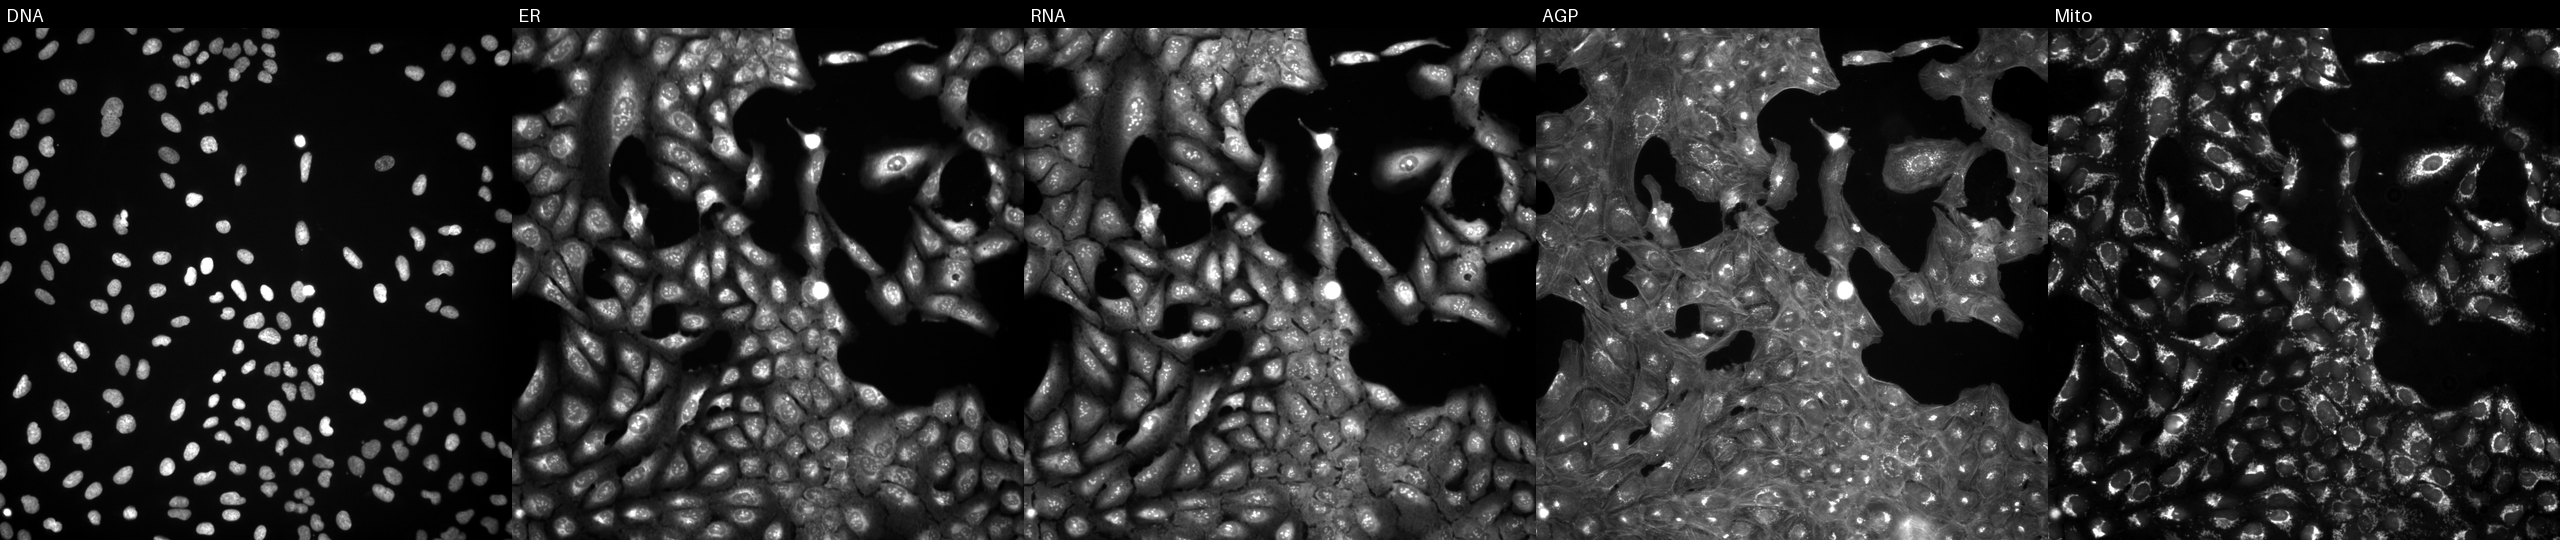
Five-channel Cell Painting image of U2OS cells untreated (empty-well control) (JUMP id JCP2022_999999). Panels show, left to right, Hoechst 33342, concanavalin A, SYTO 14, phalloidin and WGA, MitoTracker. Source 3, plate BR5867a3, well L13.